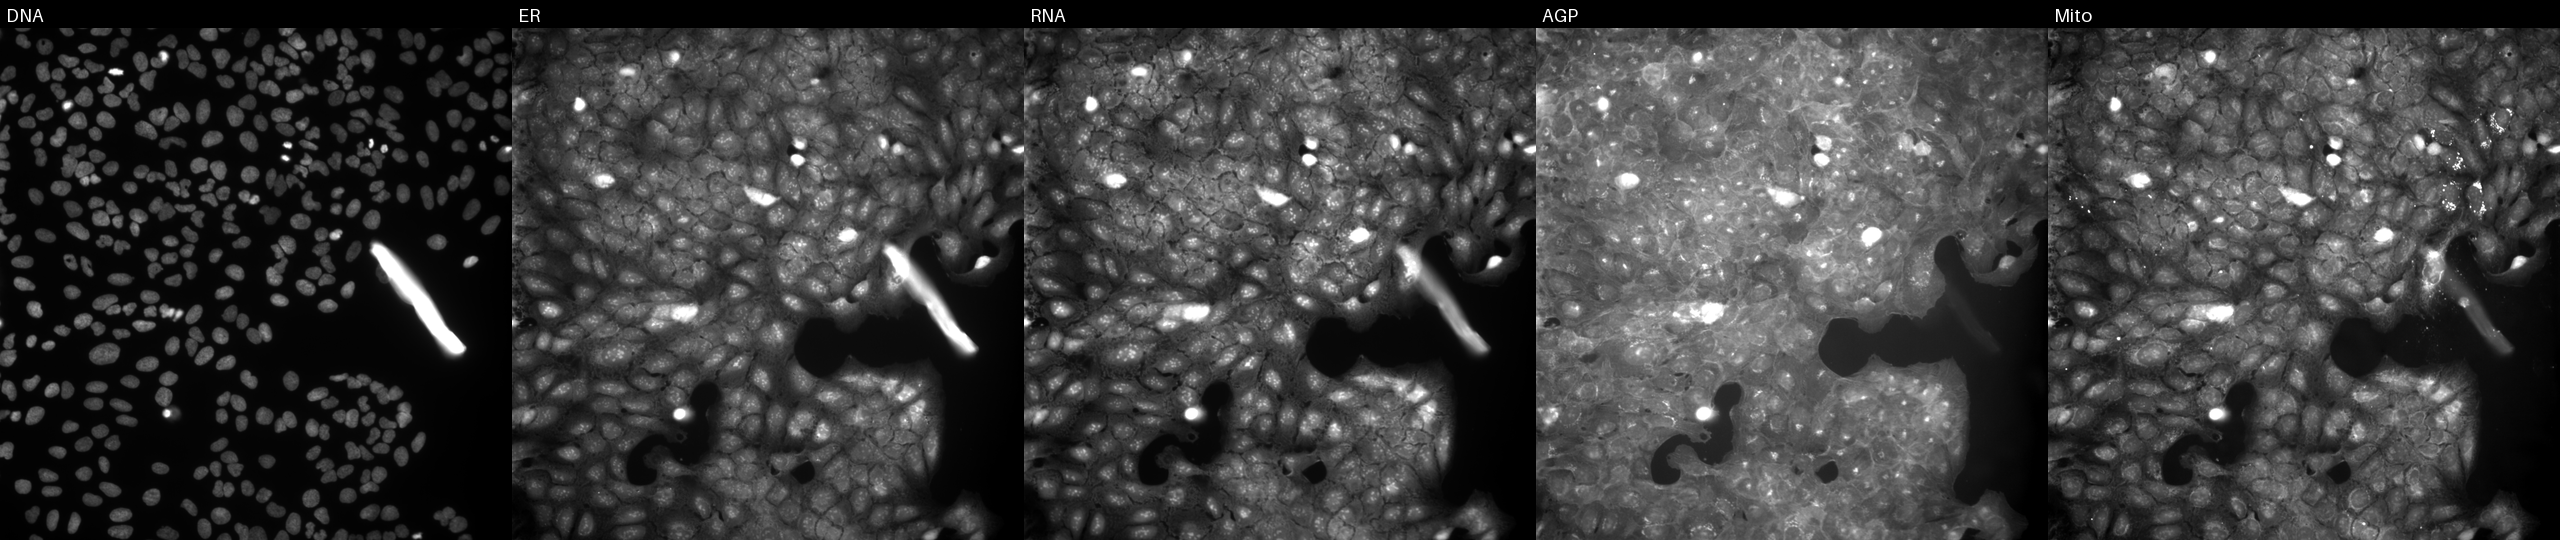
From left to right: DNA (nuclei); ER (endoplasmic reticulum); RNA (nucleoli and cytoplasmic RNA); AGP (actin cytoskeleton, Golgi, and plasma membrane); Mito (mitochondria). U2OS osteosarcoma cells exposed to a small-molecule compound [SMILES: Cc1ccc(S(=O)(=O)N(C)c2ccc(C)c([N+](=O)[O-])c2)cc1] (JUMP id JCP2022_104861). Cell Painting assay, JUMP-CP dataset. Source 9, plate GR00003382, well G27.